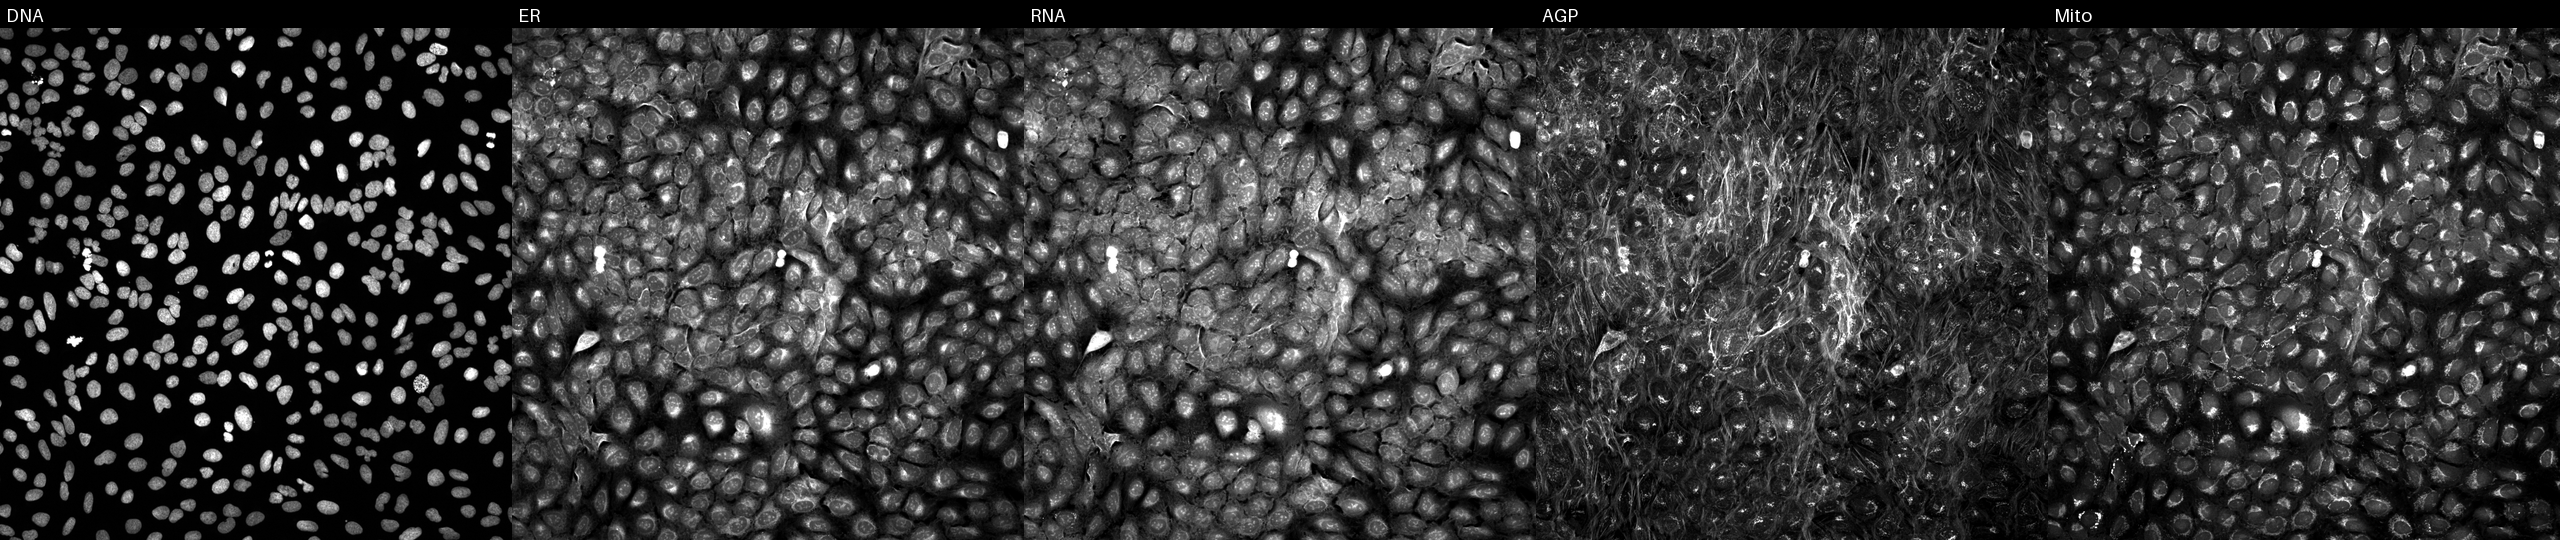
Five-channel Cell Painting image of U2OS cells perturbed with a small-molecule compound (InChIKey BDNFQGRSKSQXRI-UHFFFAOYSA-N). From left to right: DNA (nuclei); ER (endoplasmic reticulum); RNA (nucleoli and cytoplasmic RNA); AGP (actin cytoskeleton, Golgi, and plasma membrane); Mito (mitochondria).